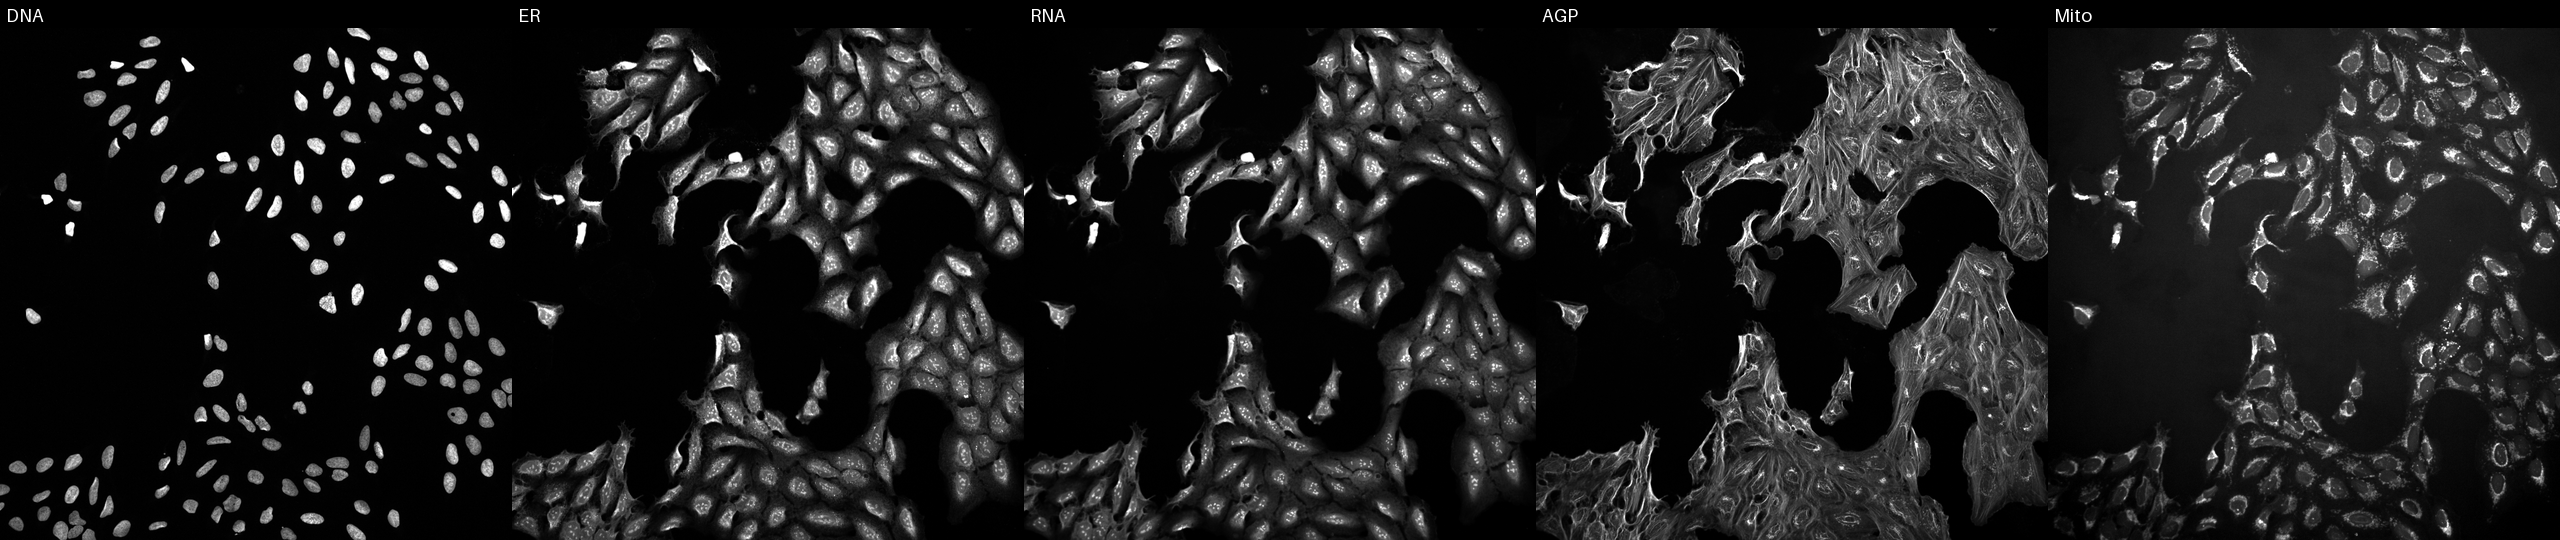
U2OS cells, Cell Painting assay, exposed to a small-molecule compound. Channels (left→right): DNA (nuclei); ER (endoplasmic reticulum); RNA (nucleoli and cytoplasmic RNA); AGP (actin cytoskeleton, Golgi, and plasma membrane); Mito (mitochondria). Each panel is percentile-stretched 16-bit fluorescence.